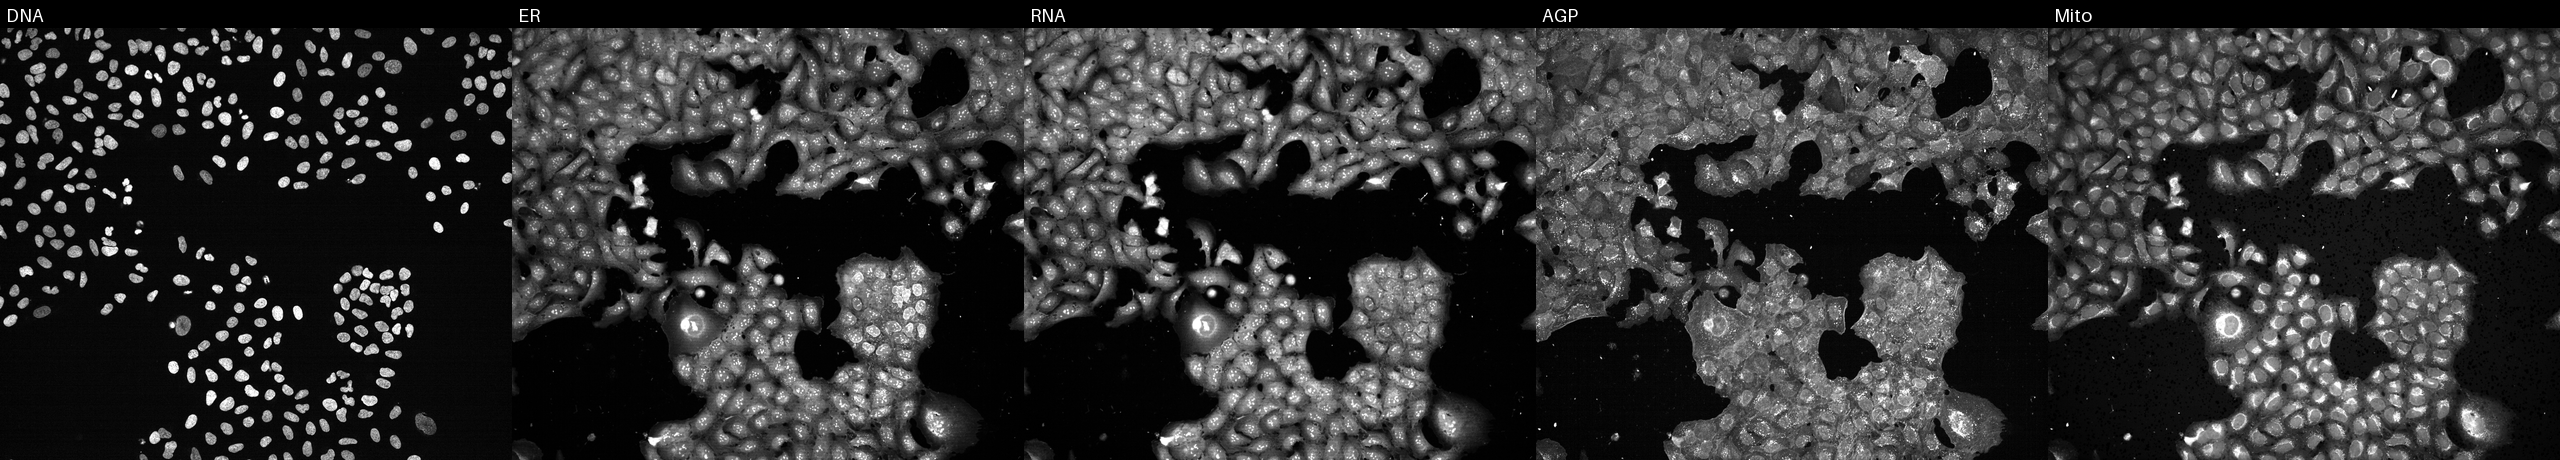
From left to right: Hoechst 33342, concanavalin A, SYTO 14, phalloidin and WGA, MitoTracker. U2OS osteosarcoma cells exposed to the positive-control compound NVS-PAK1-1 (JUMP id JCP2022_064022). Cell Painting assay, JUMP-CP dataset.